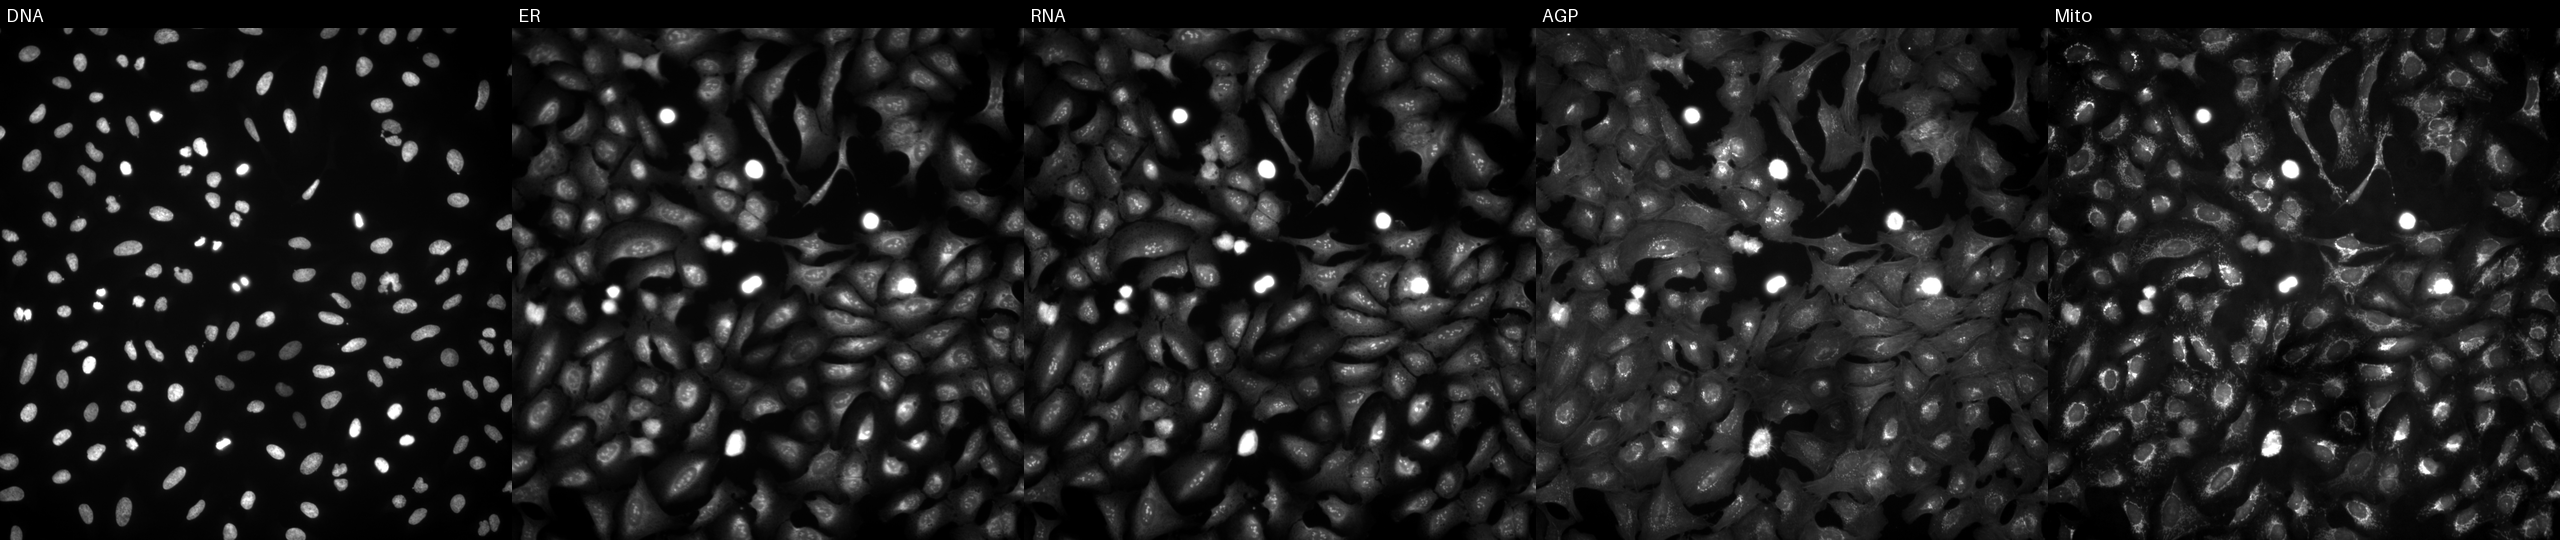
U2OS cells, Cell Painting assay, expressing LUCIFERASE (ORF negative control) (JUMP id JCP2022_915130). Channels (left→right): Hoechst 33342, concanavalin A, SYTO 14, phalloidin and WGA, MitoTracker. Each panel is percentile-stretched 16-bit fluorescence. Source 4, plate BR00124790, well I07.